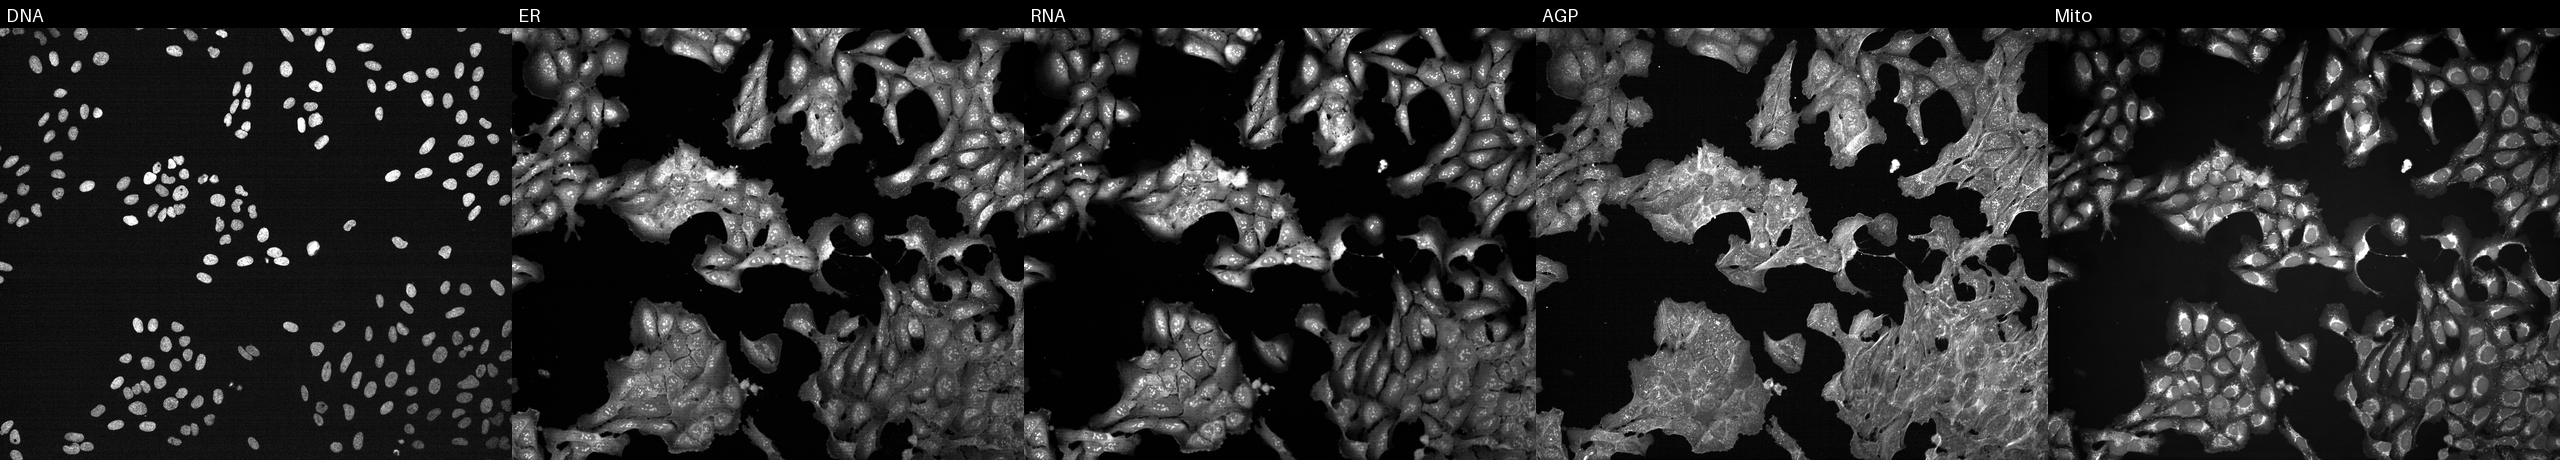
This image strip shows the five Cell Painting channels for a single field of U2OS cells perturbed with a small-molecule compound (JUMP id JCP2022_003951). The five panels, left to right, show DNA, ER, RNA, AGP, and Mito. Source 7, plate CP3-SC1-25, well N09.